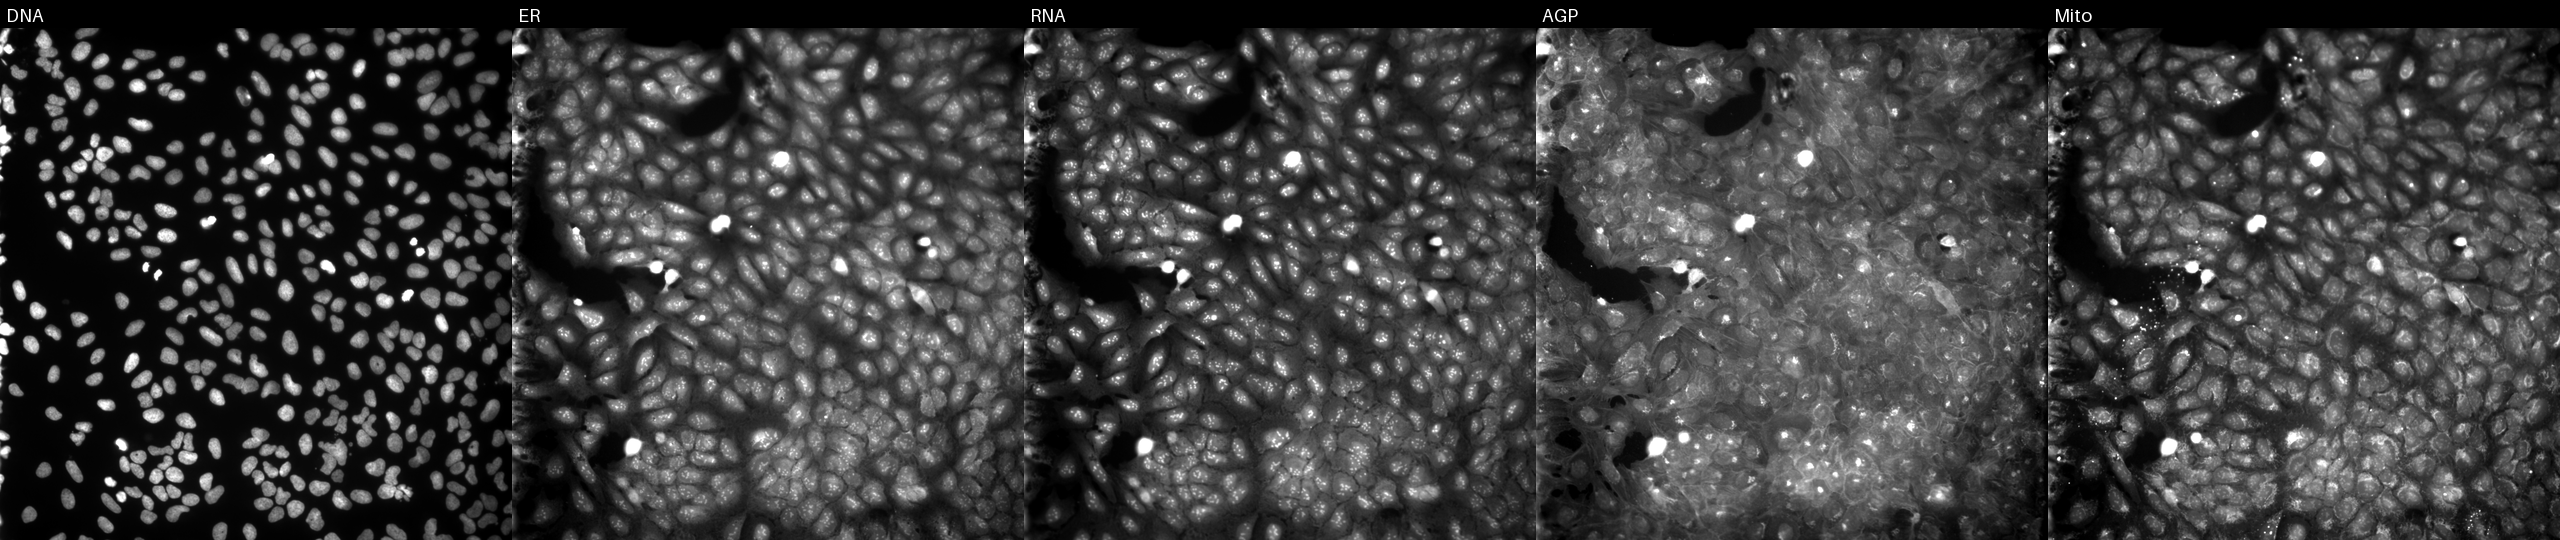
U2OS cells, Cell Painting assay, treated with a small-molecule compound (InChIKey DKFCSXLEMHPIFG-UHFFFAOYSA-N) (JUMP id JCP2022_016456). Channels (left→right): DNA (nuclei); ER (endoplasmic reticulum); RNA (nucleoli and cytoplasmic RNA); AGP (actin cytoskeleton, Golgi, and plasma membrane); Mito (mitochondria). Each panel is percentile-stretched 16-bit fluorescence.